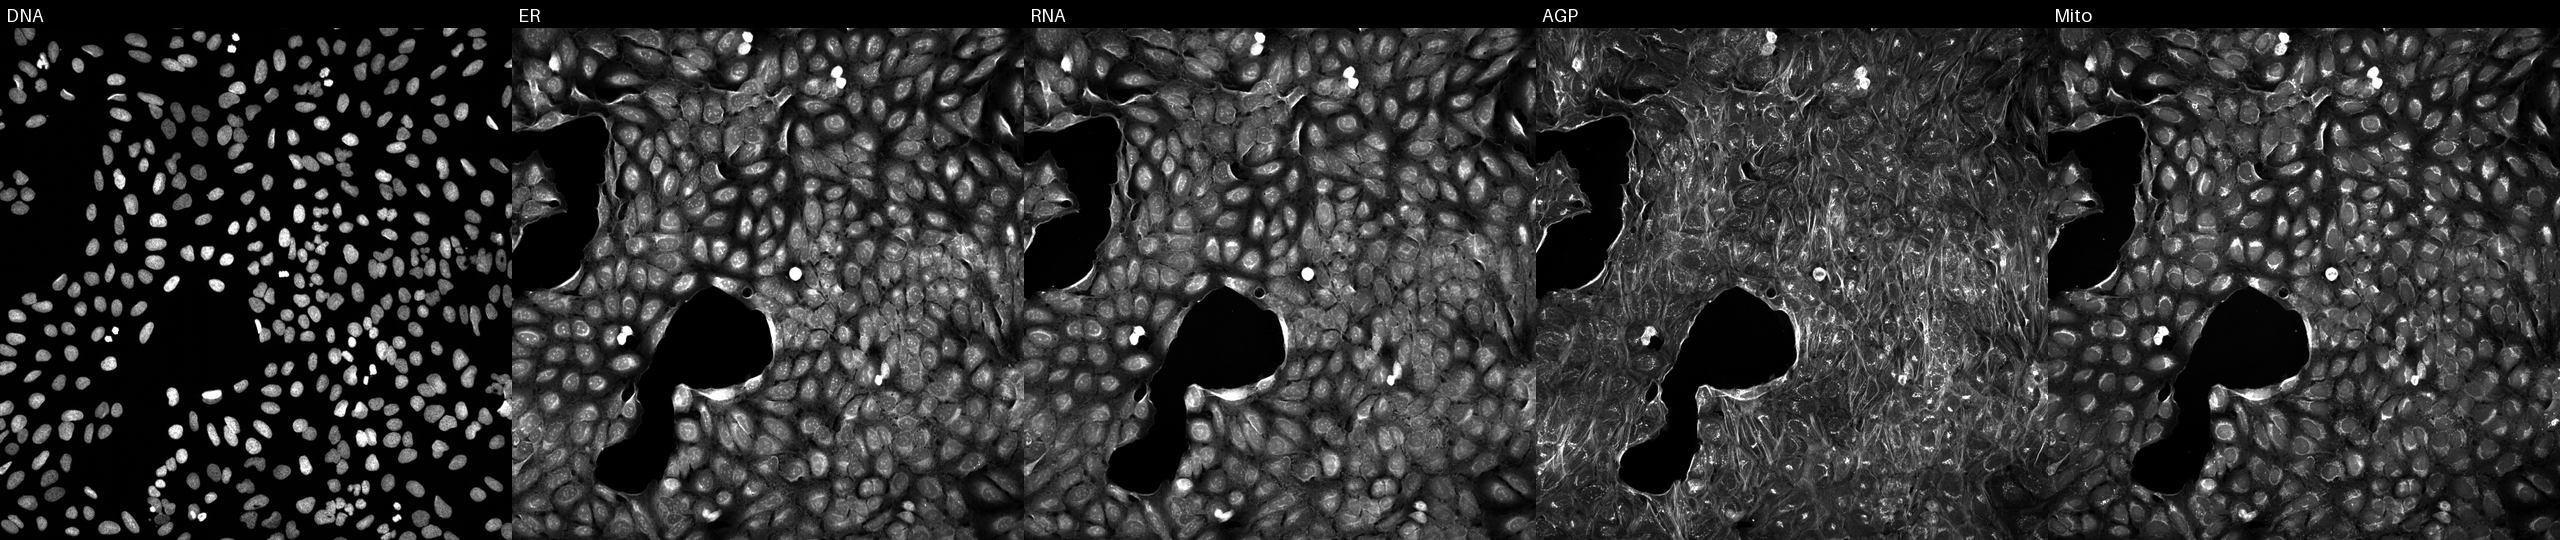
This image strip shows the five Cell Painting channels for a single field of U2OS cells treated with a small-molecule compound (InChIKey YEDQZAWHNQSEAJ-UHFFFAOYSA-N). The five panels, left to right, show DNA, ER, RNA, AGP, and Mito.